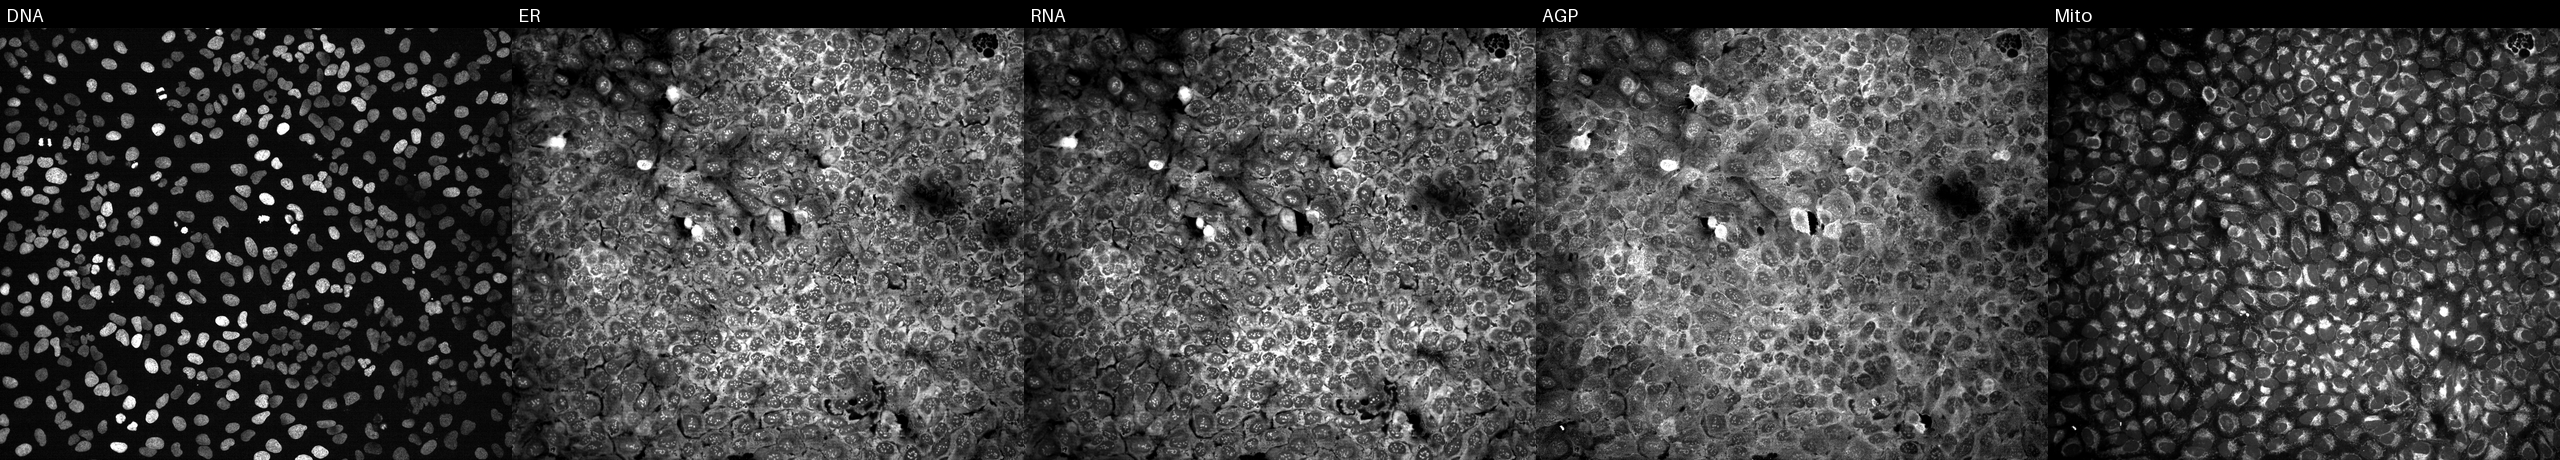
Channels (left→right): DNA (nuclei); ER (endoplasmic reticulum); RNA (nucleoli and cytoplasmic RNA); AGP (actin cytoskeleton, Golgi, and plasma membrane); Mito (mitochondria). U2OS osteosarcoma cells with HLCS knocked out by CRISPR (JUMP id JCP2022_803134). Cell Painting assay, JUMP-CP dataset. Source 13, plate CP-CC9-R3-01, well J17.